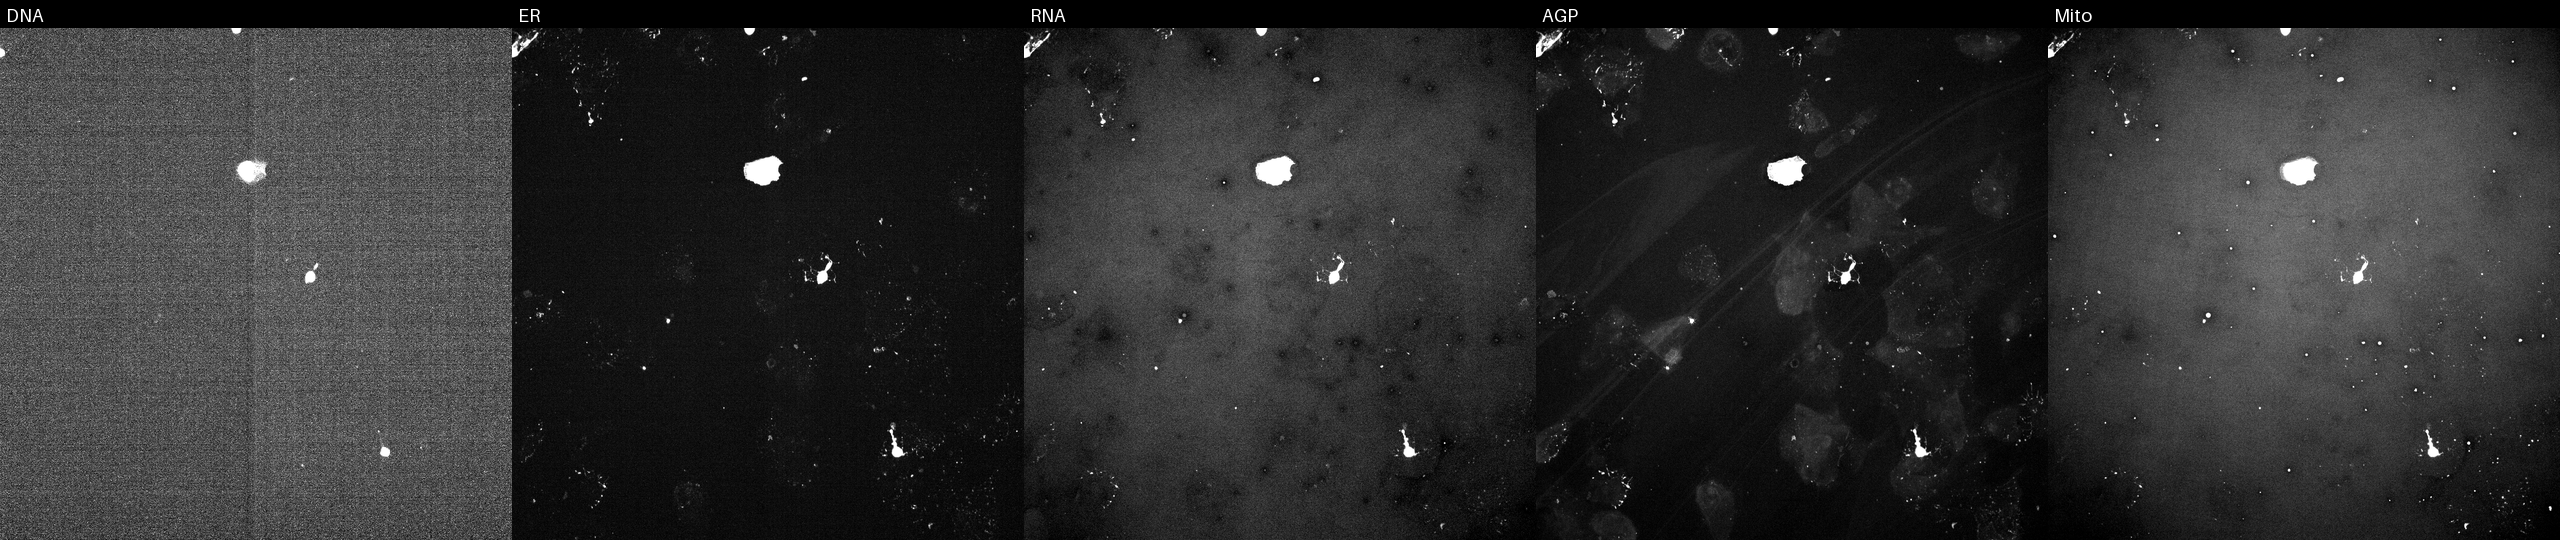
This image strip shows the five Cell Painting channels for a single field of U2OS cells perturbed with a small-molecule compound [SMILES: NC(=O)Nc1cc(-c2cccc(F)c2)sc1C(=O)NC1CCCNC1]. From left to right: DNA (nuclei); ER (endoplasmic reticulum); RNA (nucleoli and cytoplasmic RNA); AGP (actin cytoskeleton, Golgi, and plasma membrane); Mito (mitochondria). Source 5, plate ACPJUM051, well D11.